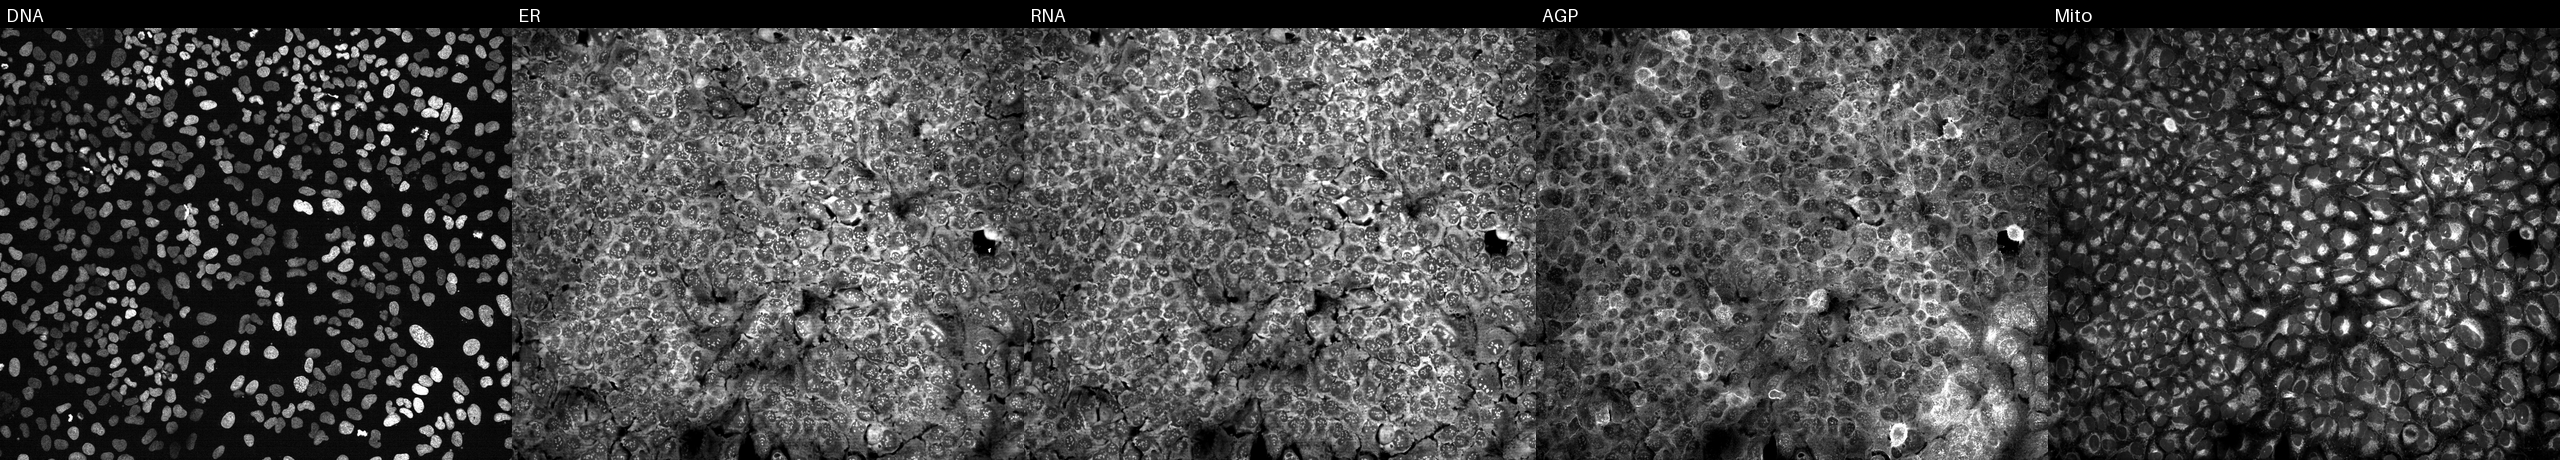
JUMP Cell Painting — CRISPR plate. U2OS cells CRISPR-edited to disrupt TG (JUMP id JCP2022_807046). Panels show, left to right, DNA, ER, RNA, AGP, and Mito.